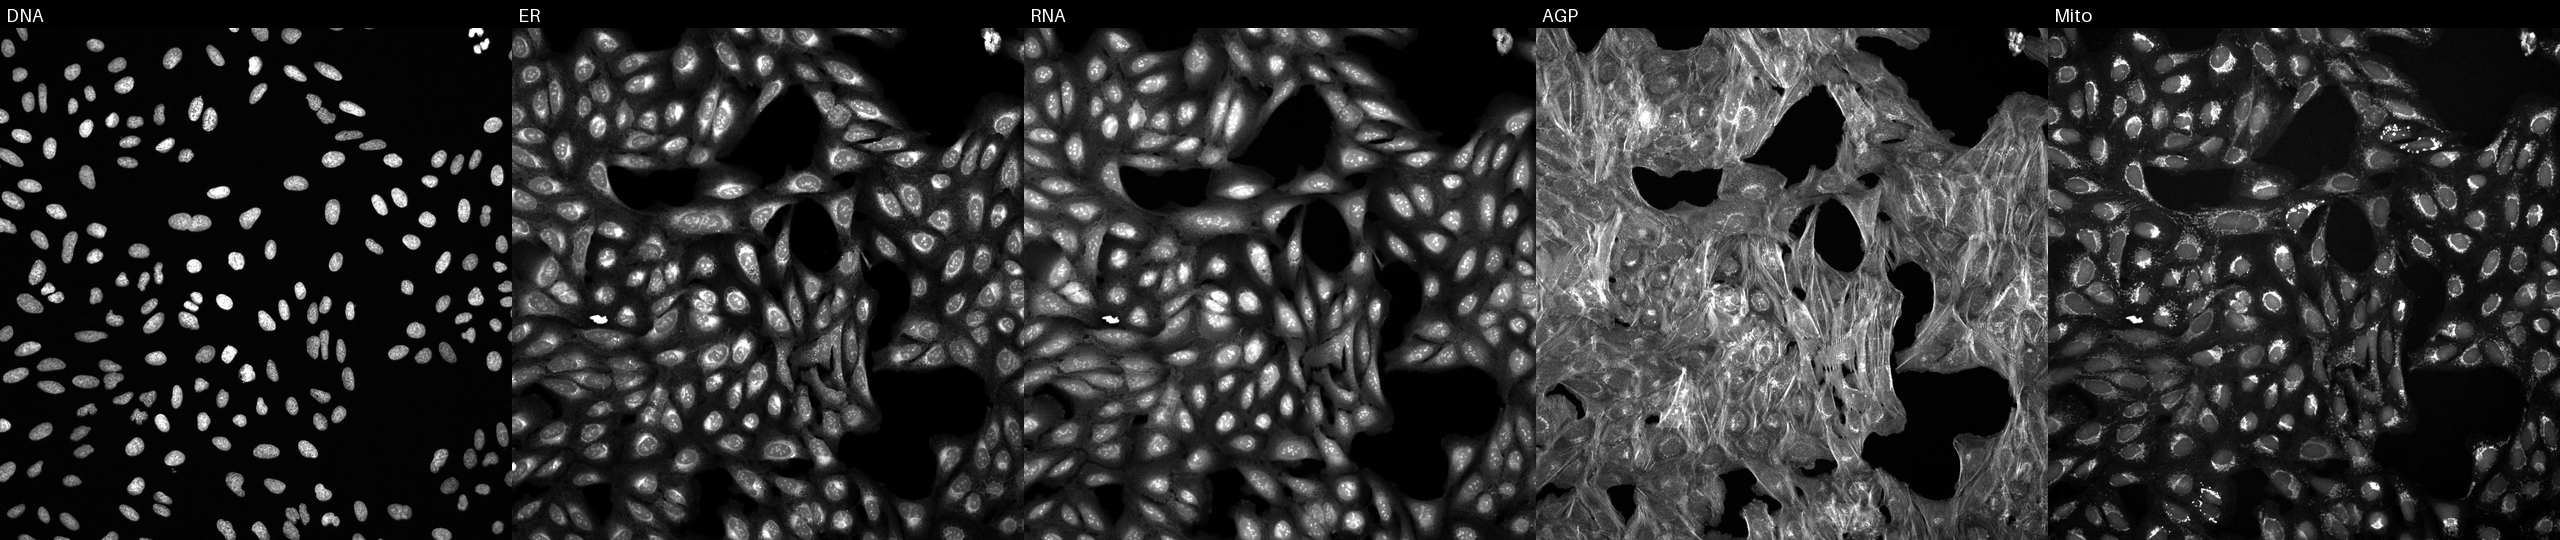
JUMP Cell Painting — TARGET2 plate. U2OS cells exposed to a small-molecule compound (InChIKey NMUSYJAQQFHJEW-UHFFFAOYSA-N) (JUMP id JCP2022_060040). From left to right: DNA (nuclei); ER (endoplasmic reticulum); RNA (nucleoli and cytoplasmic RNA); AGP (actin cytoskeleton, Golgi, and plasma membrane); Mito (mitochondria). Source 6, plate 110000293081, well H20.